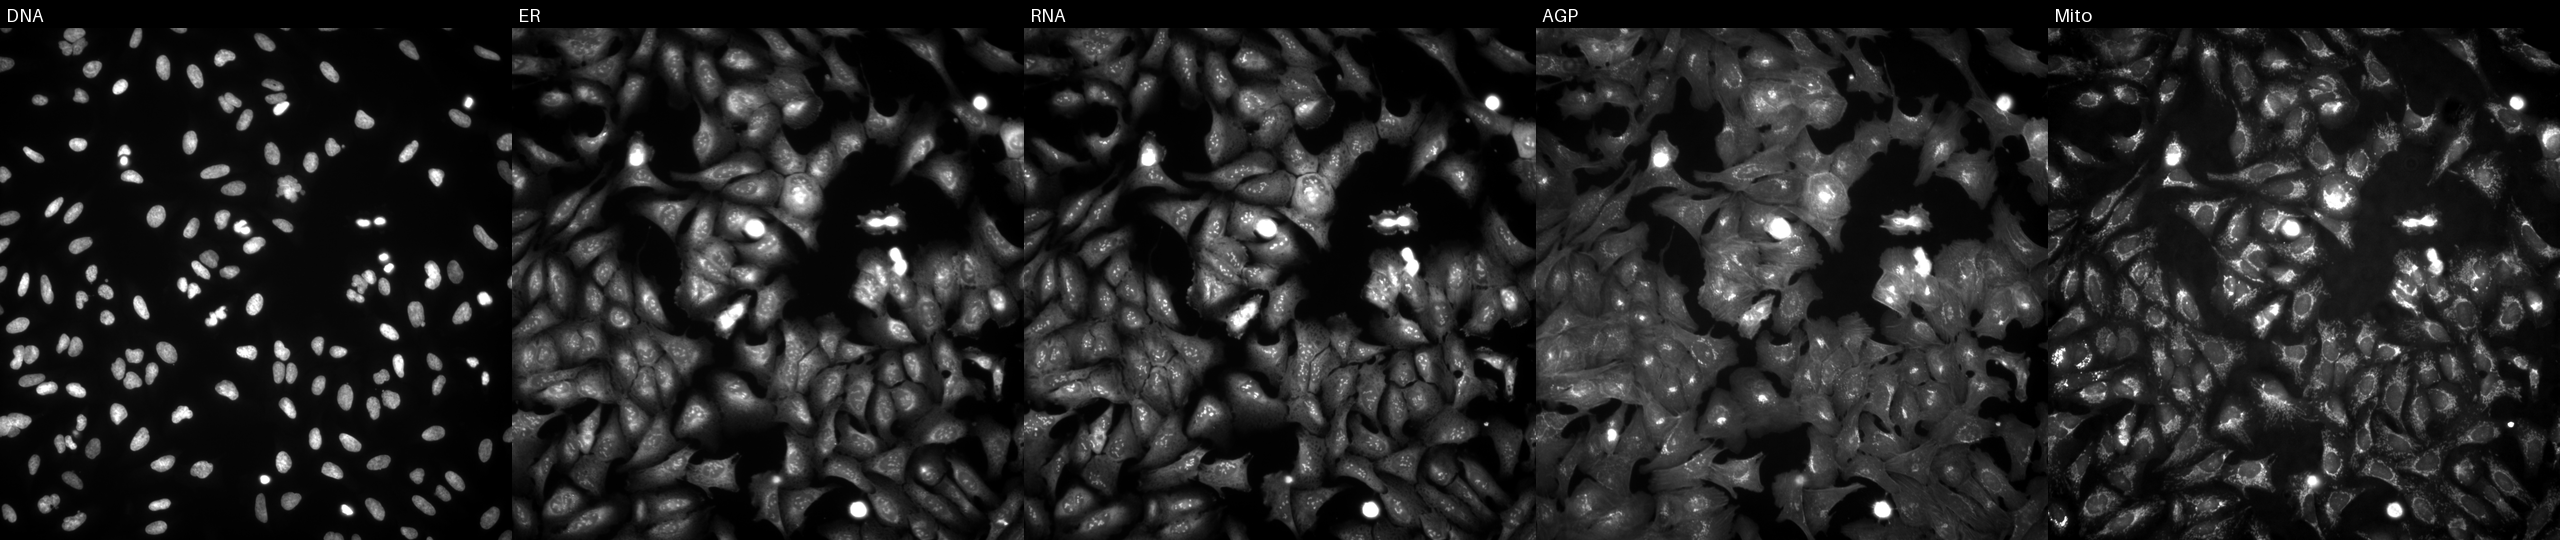
High-content fluorescence microscopy (Cell Painting). Cell line: U2OS. Perturbation: transduced with an ORF construct for GPR35 (JUMP id JCP2022_905910). Panels show, left to right, DNA (nuclei); ER (endoplasmic reticulum); RNA (nucleoli and cytoplasmic RNA); AGP (actin cytoskeleton, Golgi, and plasma membrane); Mito (mitochondria). Source 4, plate BR00123509, well G13.